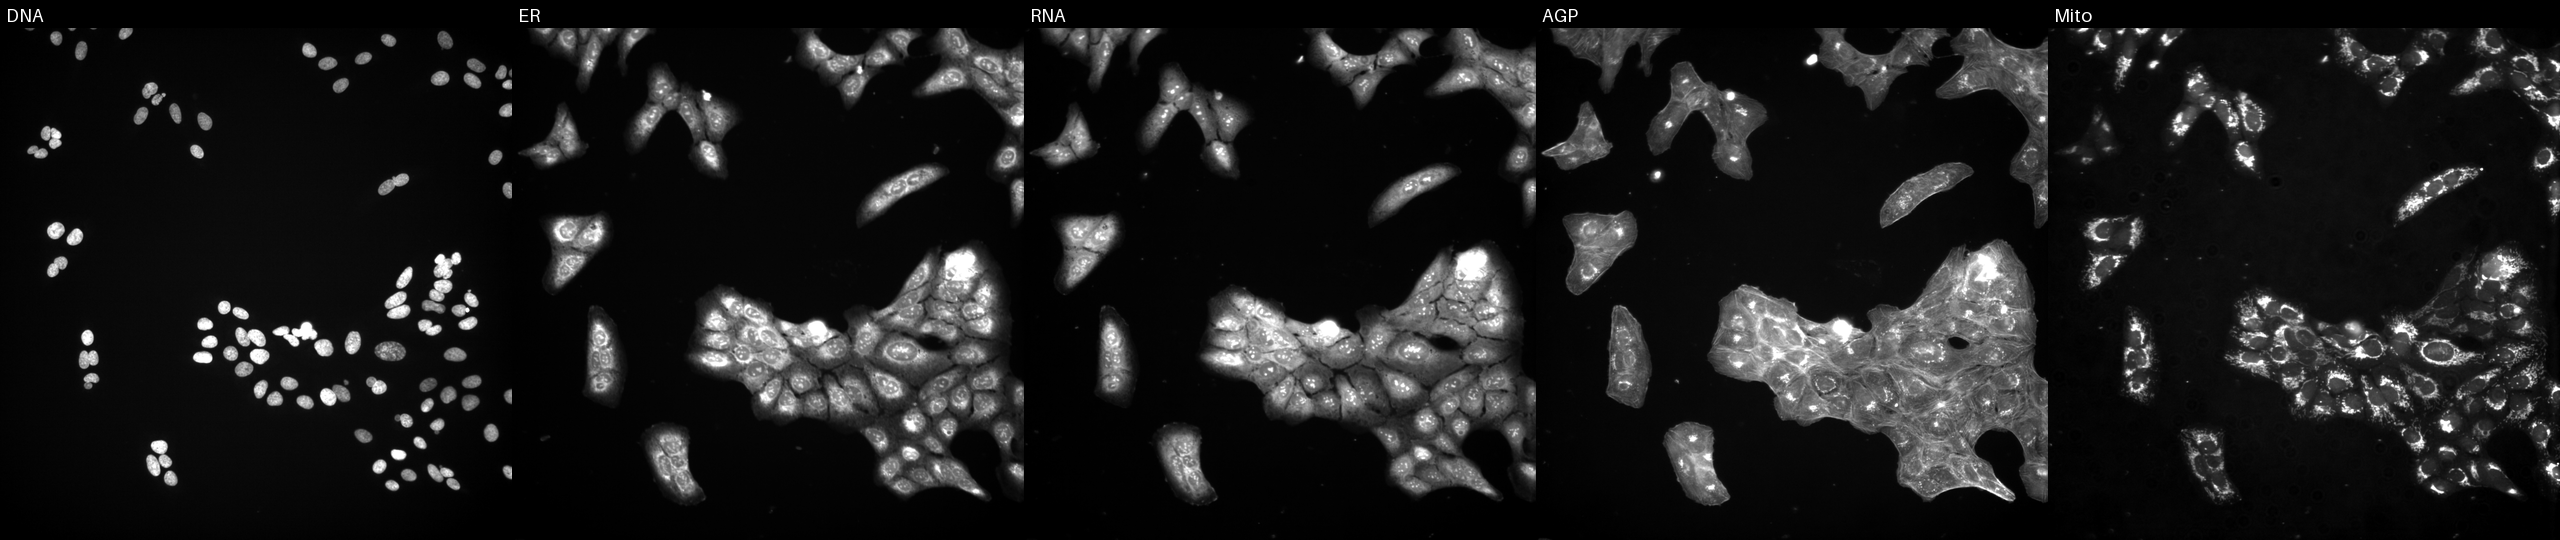
Panels show, left to right, Hoechst 33342, concanavalin A, SYTO 14, phalloidin and WGA, MitoTracker. U2OS osteosarcoma cells perturbed with a small-molecule compound (JUMP id JCP2022_017581). Cell Painting assay, JUMP-CP dataset. Source 3, plate BR5867b3, well C07.